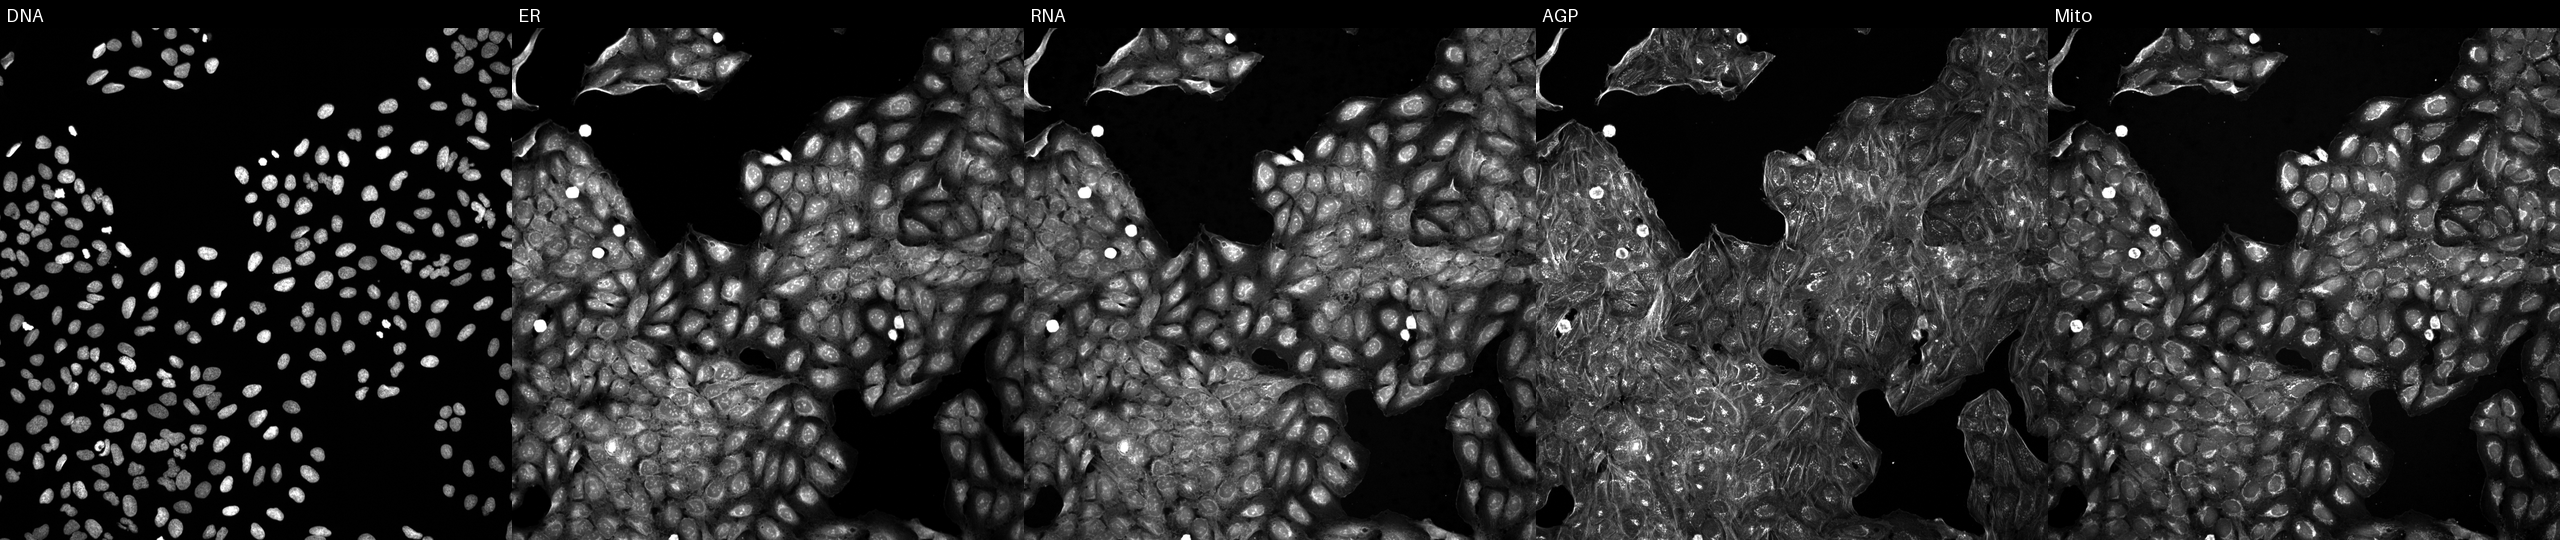
Five-channel Cell Painting image of U2OS cells perturbed with a small-molecule compound (InChIKey CYNOWTFUTFEOKO-UHFFFAOYSA-N) [SMILES: Cc1n[nH]c(C)c1C(C)c1nc(-c2ccc(S(C)(=O)=O)cc2)no1]. From left to right: DNA, ER, RNA, AGP, and Mito.